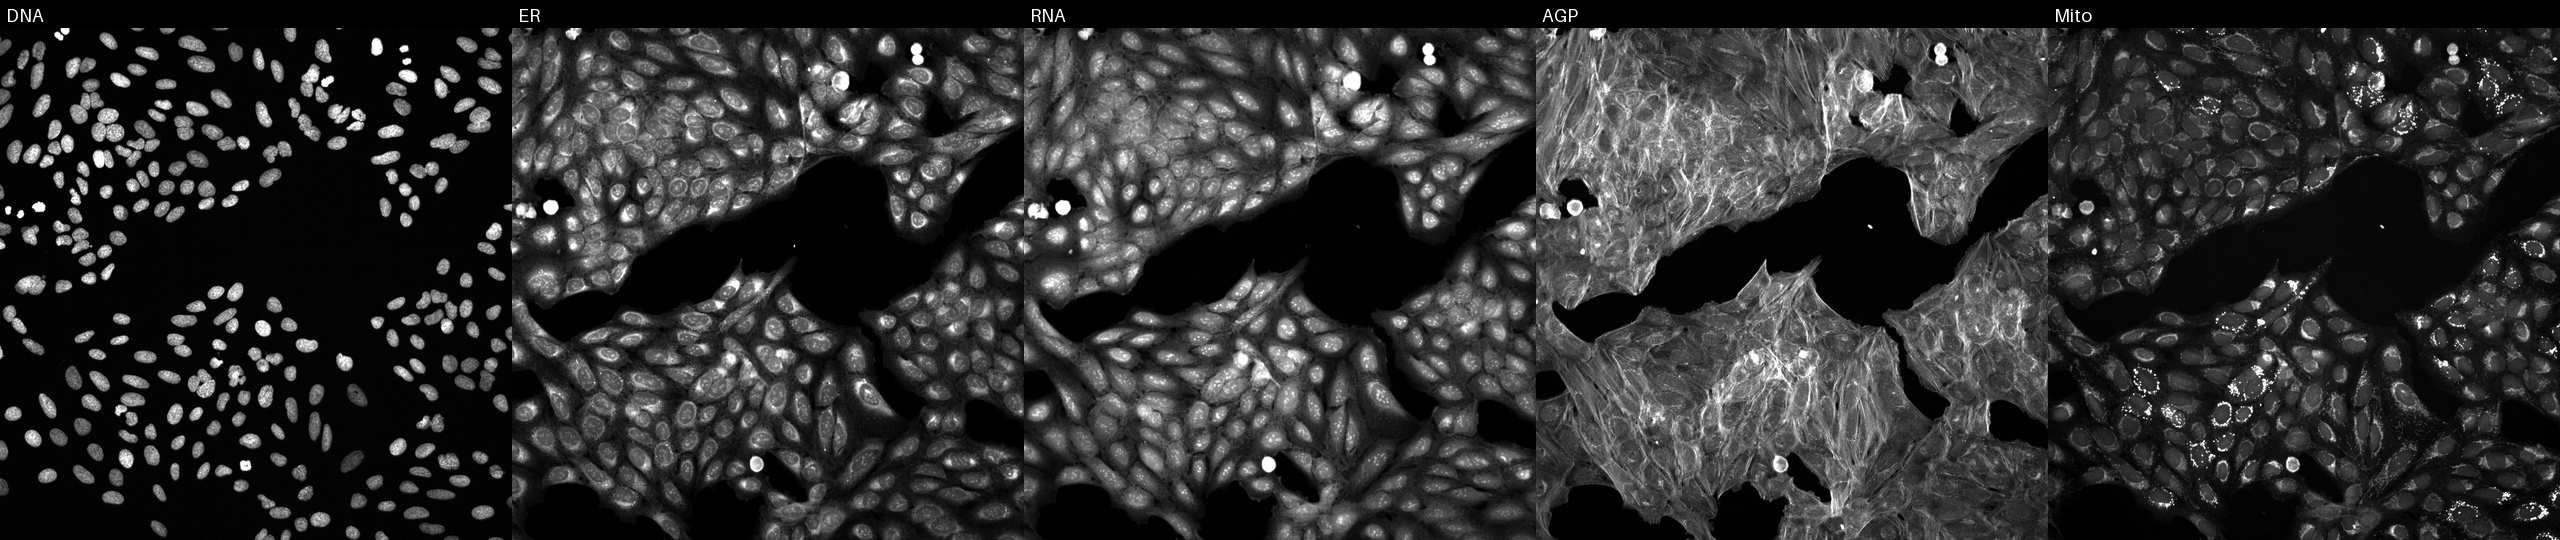
Channels (left→right): DNA (nuclei); ER (endoplasmic reticulum); RNA (nucleoli and cytoplasmic RNA); AGP (actin cytoskeleton, Golgi, and plasma membrane); Mito (mitochondria). U2OS osteosarcoma cells treated with a small-molecule compound (InChIKey QICQYLUEZQVZEX-UHFFFAOYSA-N) (JUMP id JCP2022_073596). Cell Painting assay, JUMP-CP dataset.